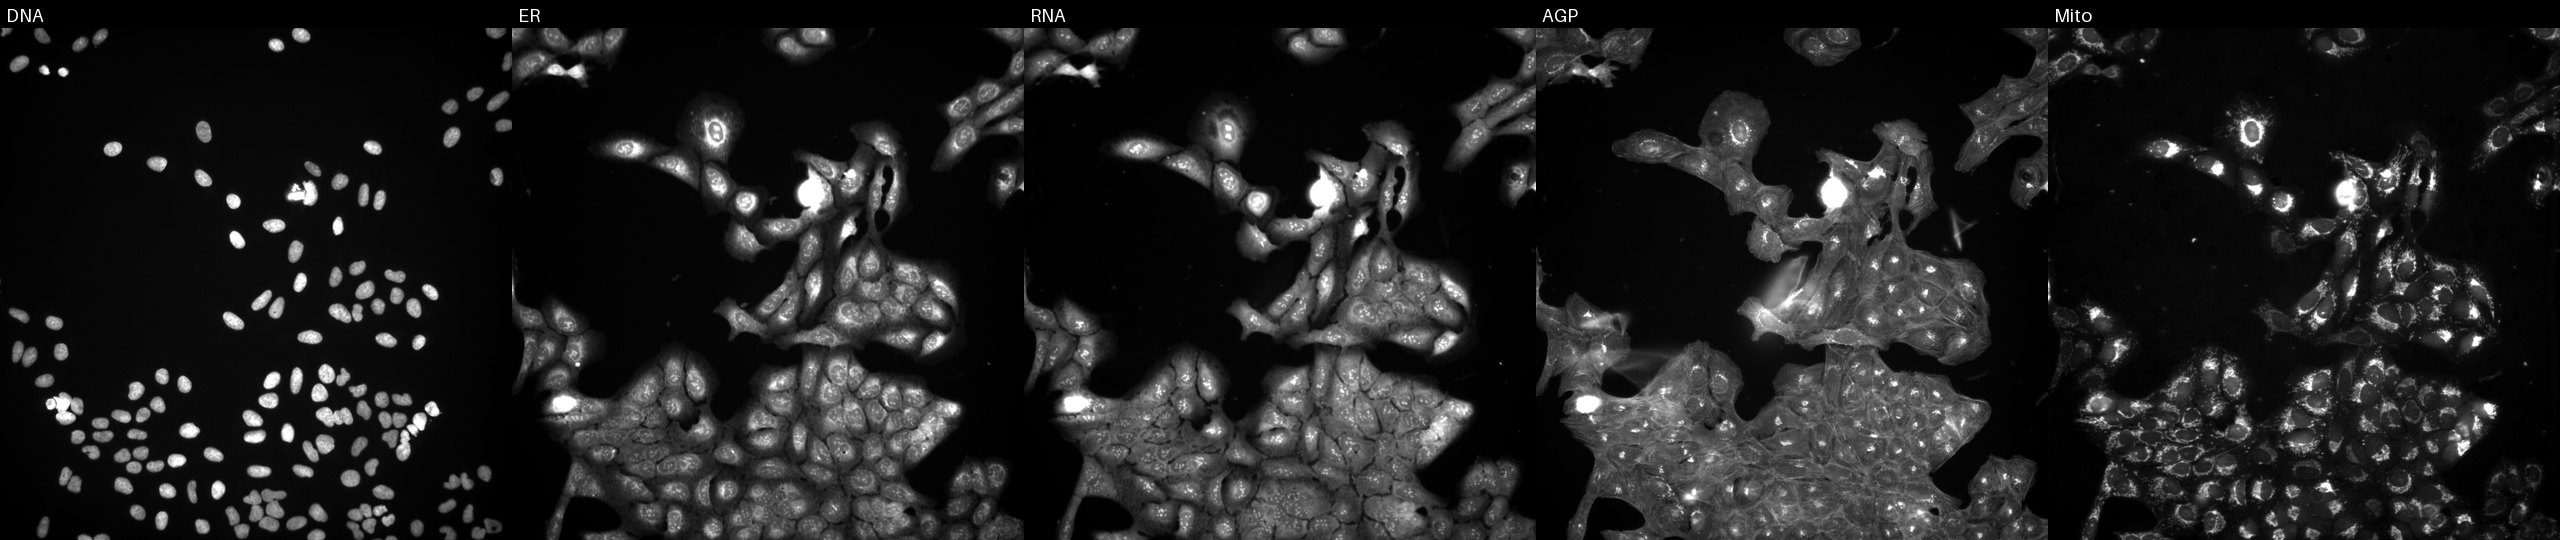
U2OS cells, Cell Painting assay, treated with a small-molecule compound (InChIKey WDDPAFLWUPVHBD-UHFFFAOYSA-N). Panels show, left to right, DNA, ER, RNA, AGP, and Mito. Each panel is percentile-stretched 16-bit fluorescence.